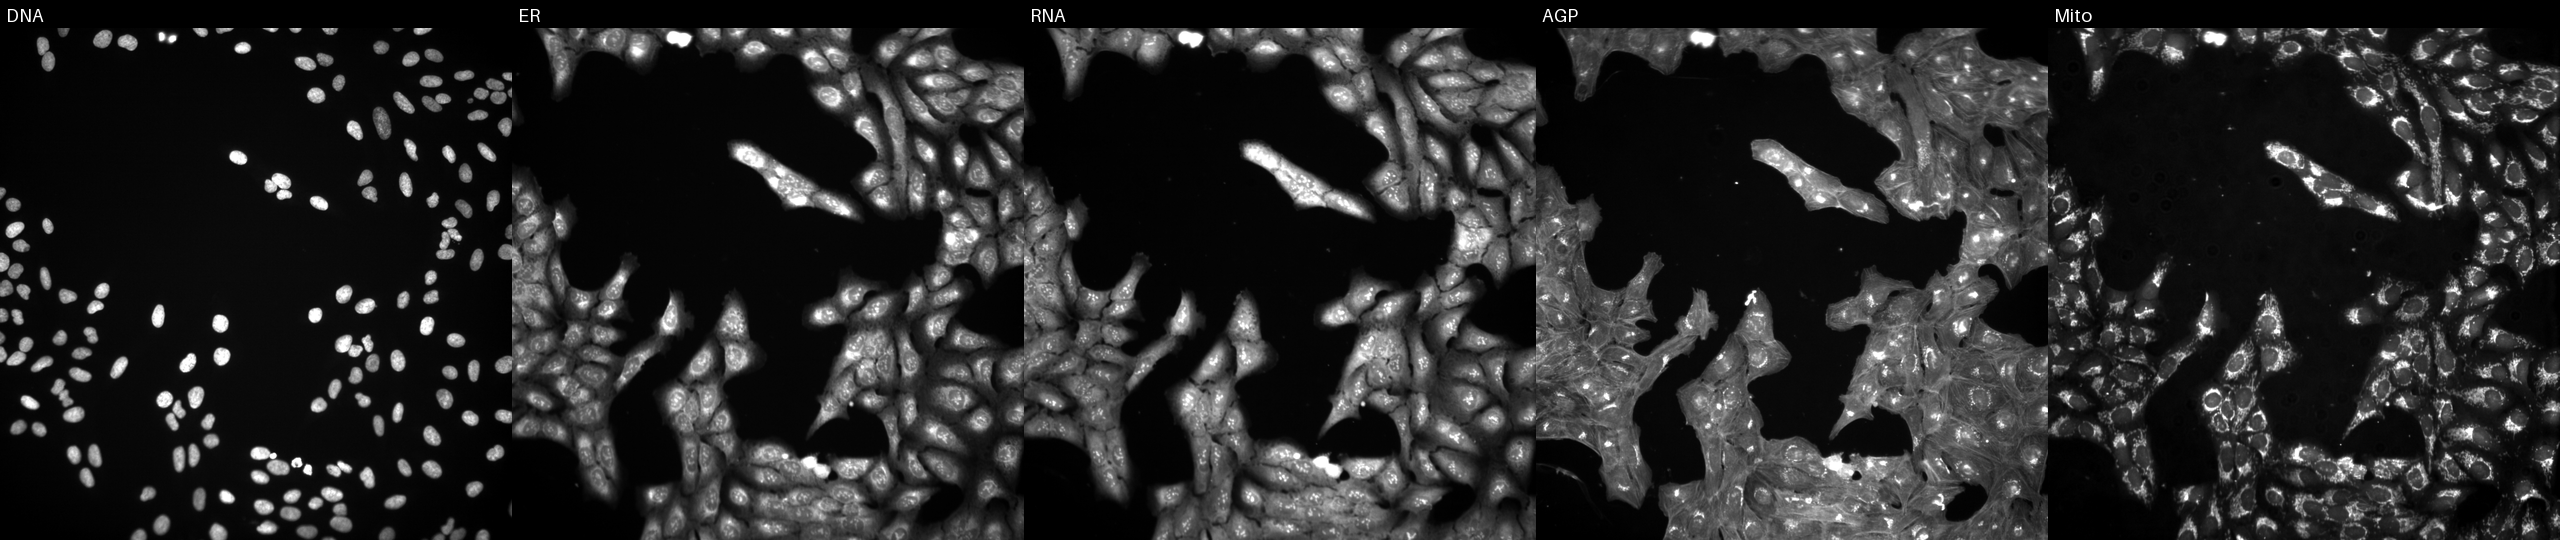
Channels (left→right): Hoechst 33342, concanavalin A, SYTO 14, phalloidin and WGA, MitoTracker. U2OS osteosarcoma cells perturbed with a small-molecule compound (InChIKey SNNUXGTWKBJVKO-UHFFFAOYSA-N). Cell Painting assay, JUMP-CP dataset. Source 3, plate BR5867a3, well P22.